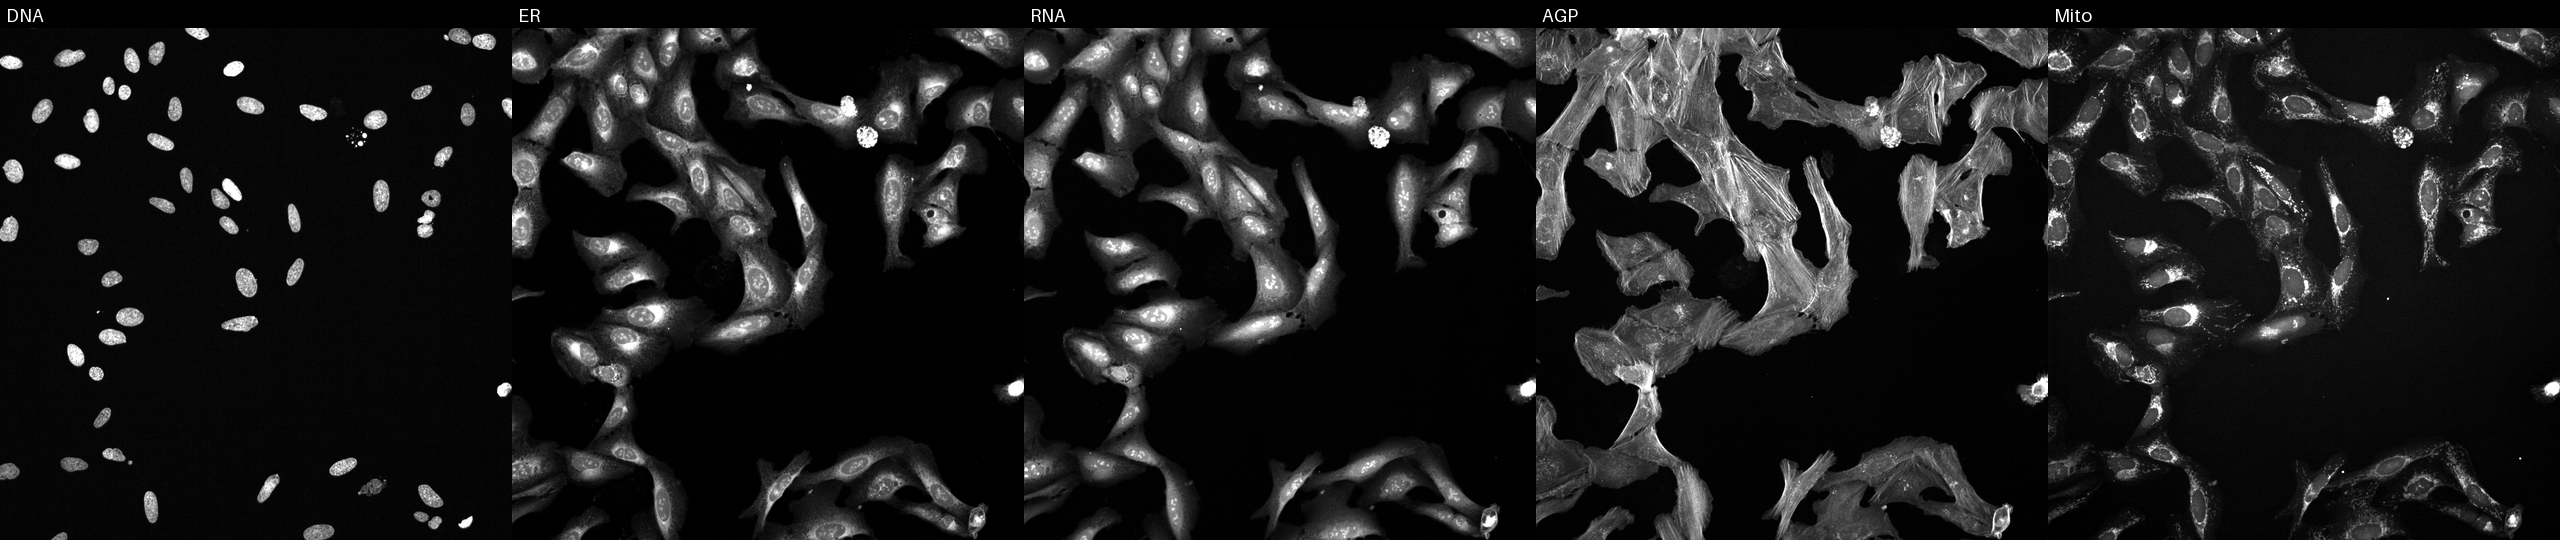
JUMP Cell Painting — TARGET2 plate. U2OS cells exposed to a small-molecule compound (InChIKey HUXYBQXJVXOMKX-UHFFFAOYSA-N) (JUMP id JCP2022_032771). Channels (left→right): DNA, ER, RNA, AGP, and Mito. Source 6, plate 110000293081, well D16.